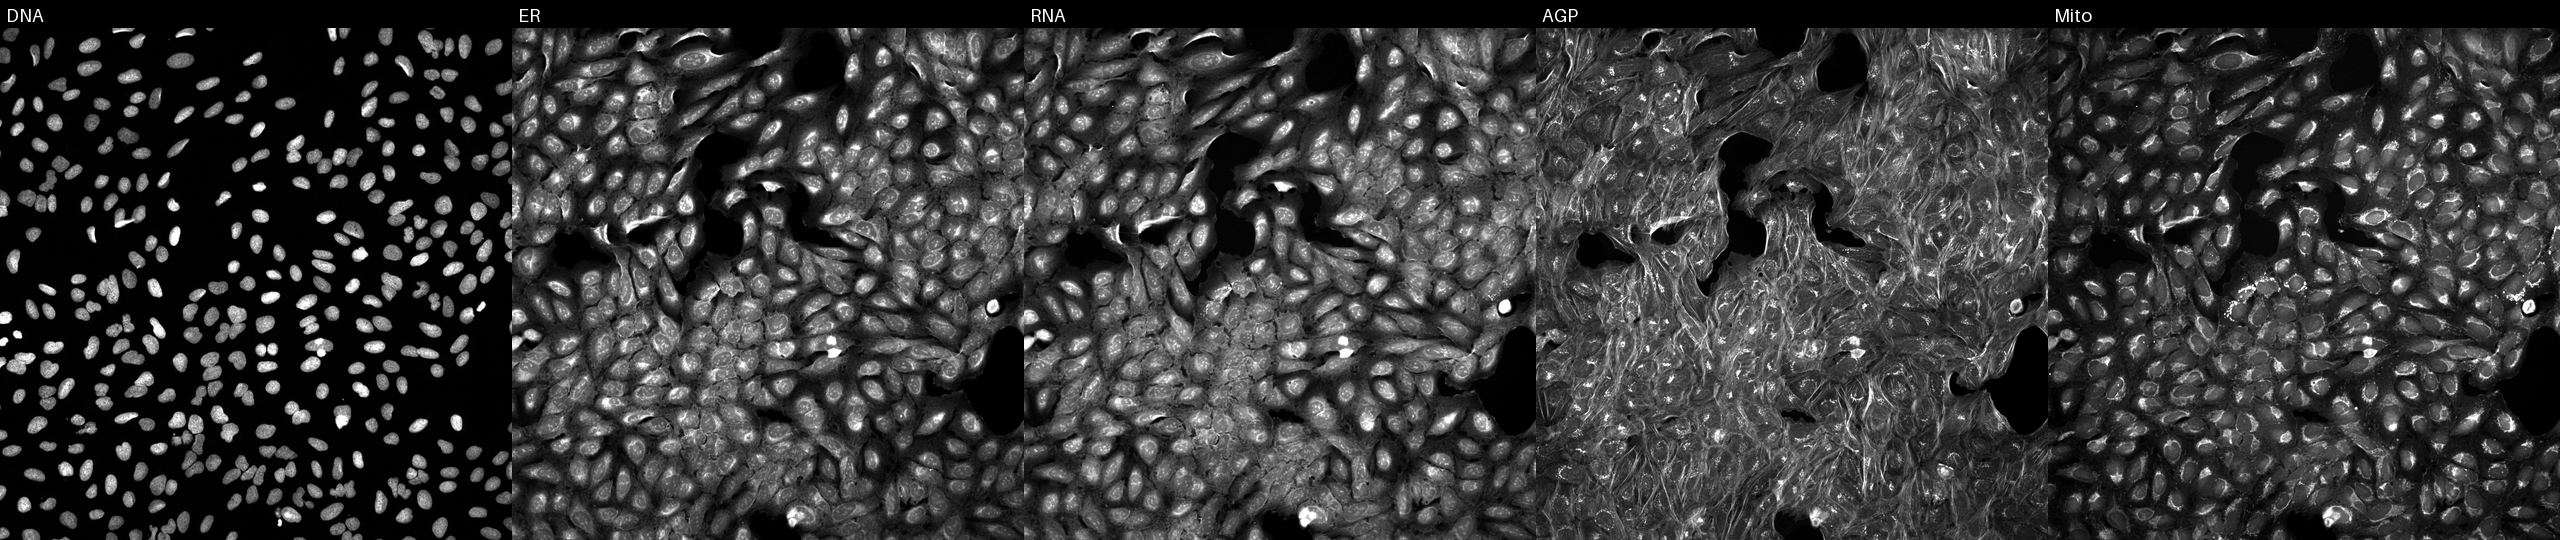
JUMP Cell Painting — TARGET2 plate. U2OS cells perturbed with a small-molecule compound (InChIKey BGVLELSCIHASRV-UHFFFAOYSA-N) [SMILES: CCN1C(=CC(C)=O)Sc2ccc(OC)cc21]. The five panels, left to right, show DNA (nuclei); ER (endoplasmic reticulum); RNA (nucleoli and cytoplasmic RNA); AGP (actin cytoskeleton, Golgi, and plasma membrane); Mito (mitochondria).